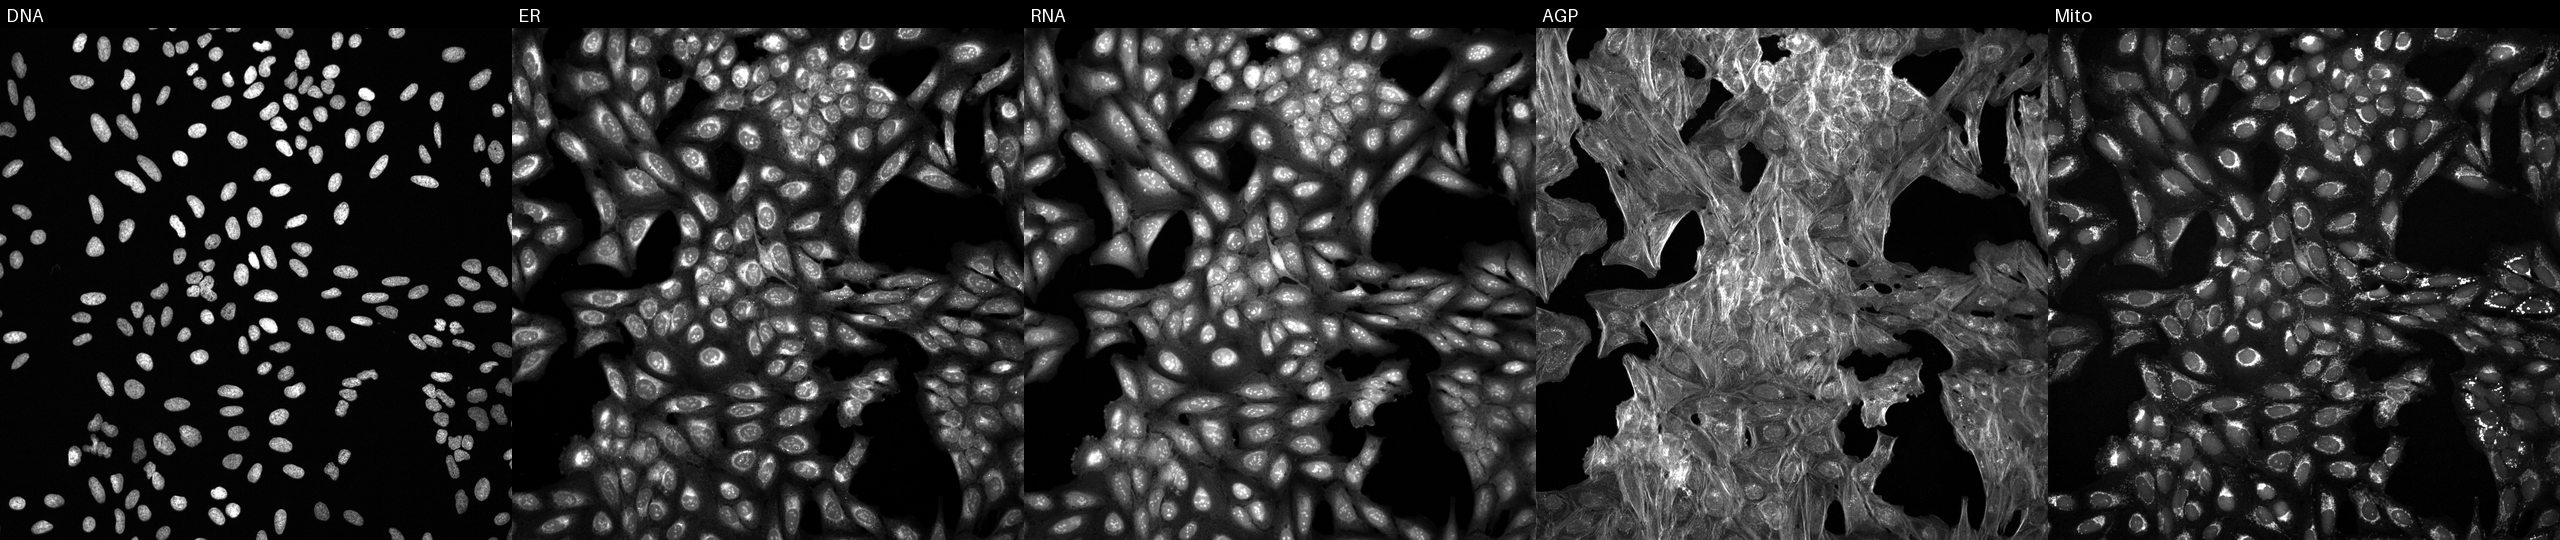
Panels show, left to right, DNA (nuclei); ER (endoplasmic reticulum); RNA (nucleoli and cytoplasmic RNA); AGP (actin cytoskeleton, Golgi, and plasma membrane); Mito (mitochondria). U2OS osteosarcoma cells exposed to a small-molecule compound. Cell Painting assay, JUMP-CP dataset. Source 6, plate 110000293083, well P06.